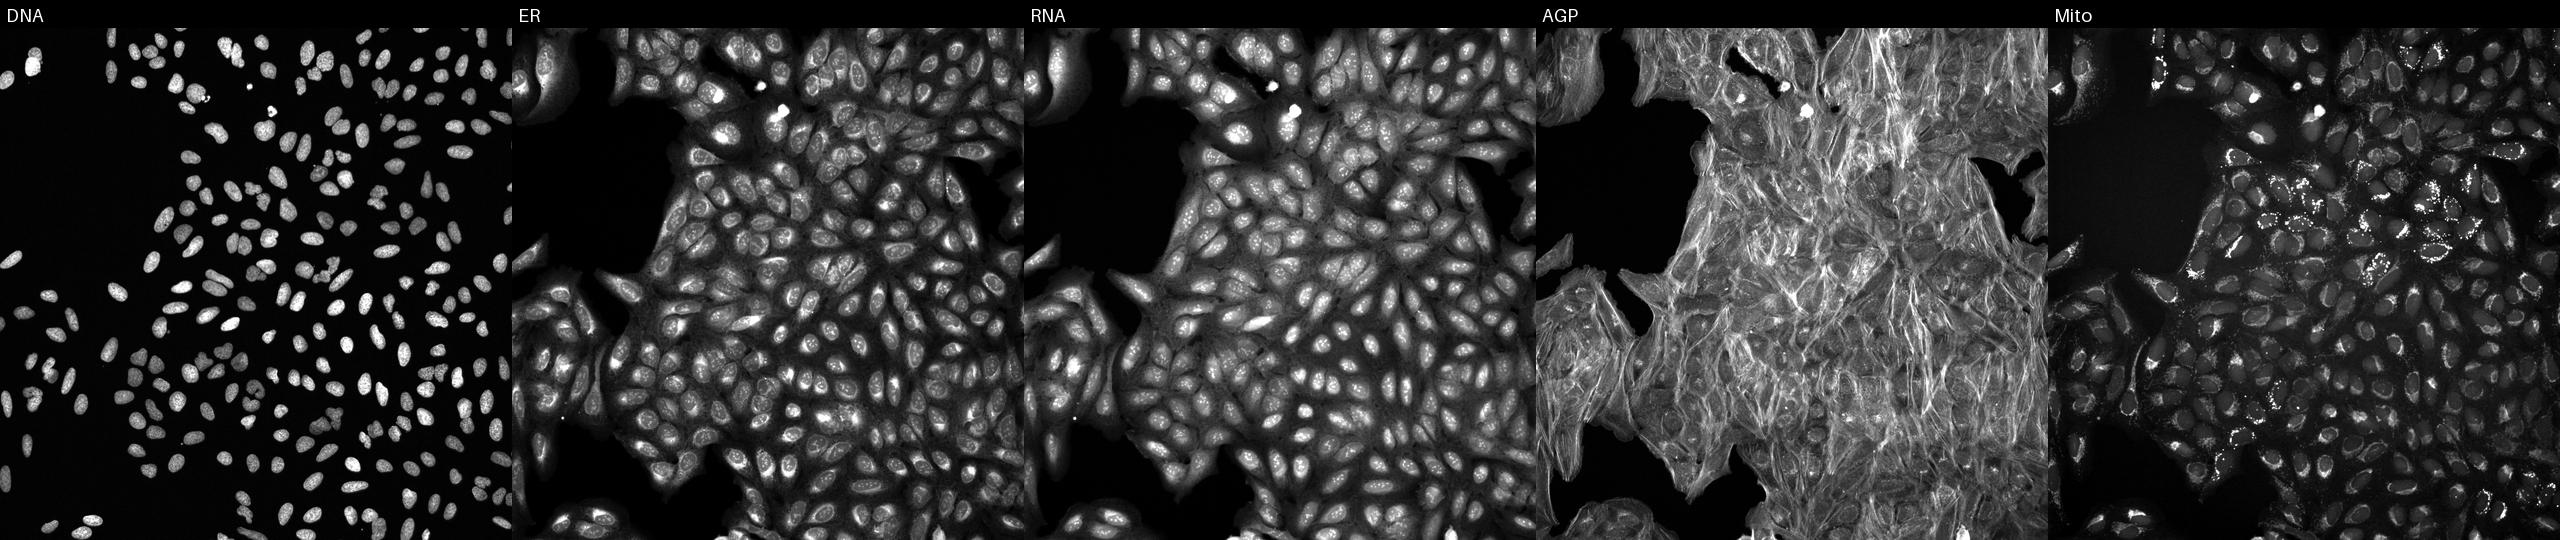
U2OS cells, Cell Painting assay, treated with DMSO vehicle only (negative control). Channels (left→right): DNA, ER, RNA, AGP, and Mito. Each panel is percentile-stretched 16-bit fluorescence. Source 6, plate 110000293081, well O12.